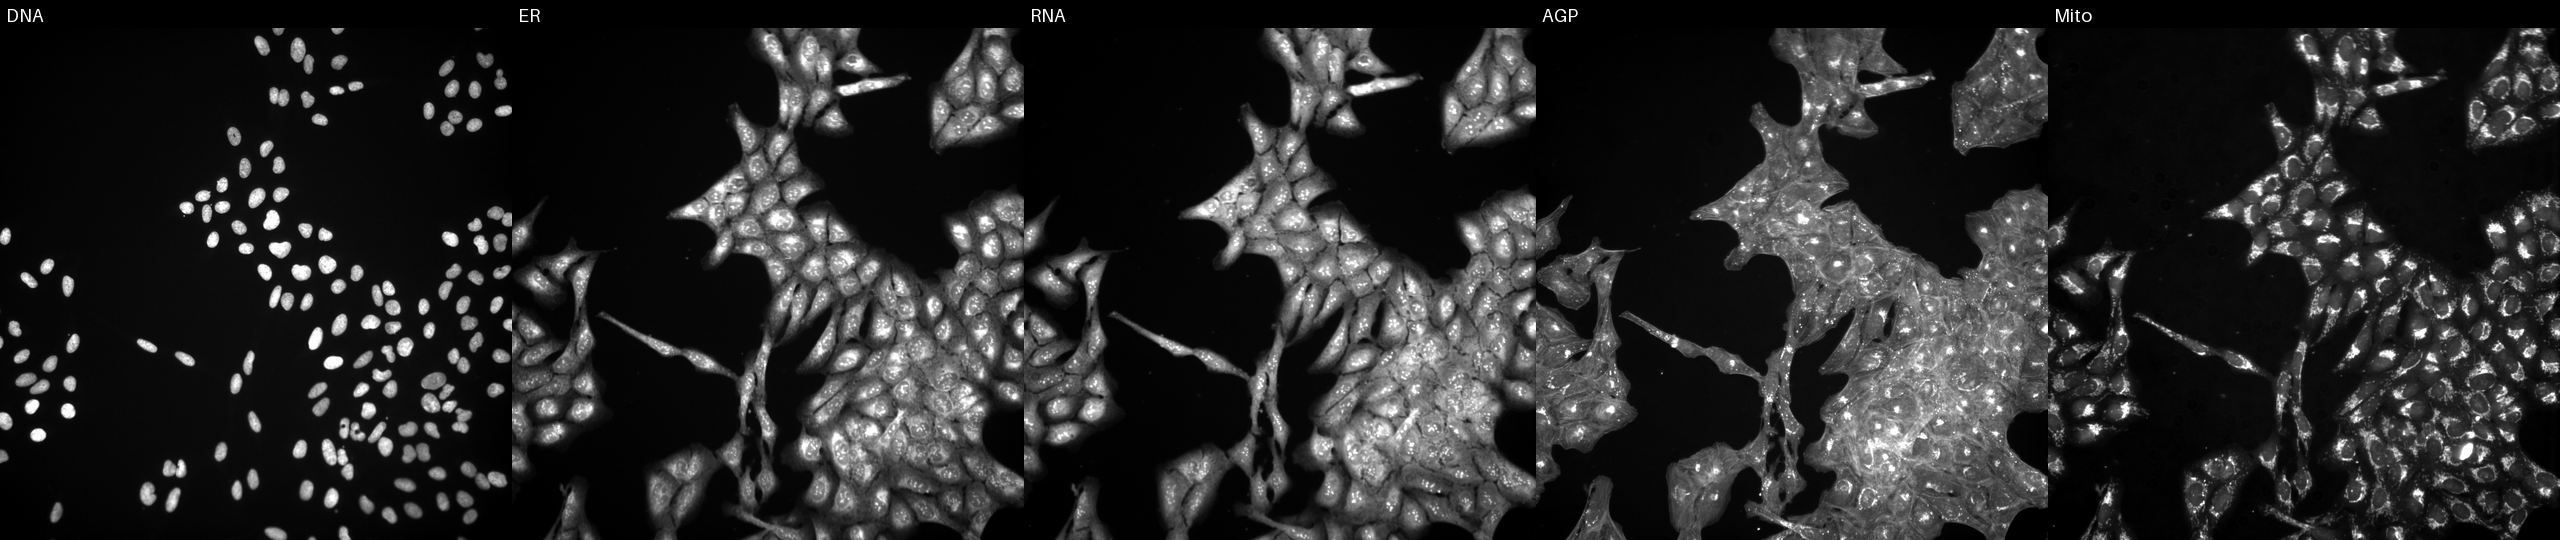
This image strip shows the five Cell Painting channels for a single field of U2OS cells perturbed with a small-molecule compound [SMILES: O=C1CCc2ccc(OCCCCN3CCN(c4cccc(Cl)c4Cl)CC3)cc2N1]. From left to right: DNA, ER, RNA, AGP, and Mito.